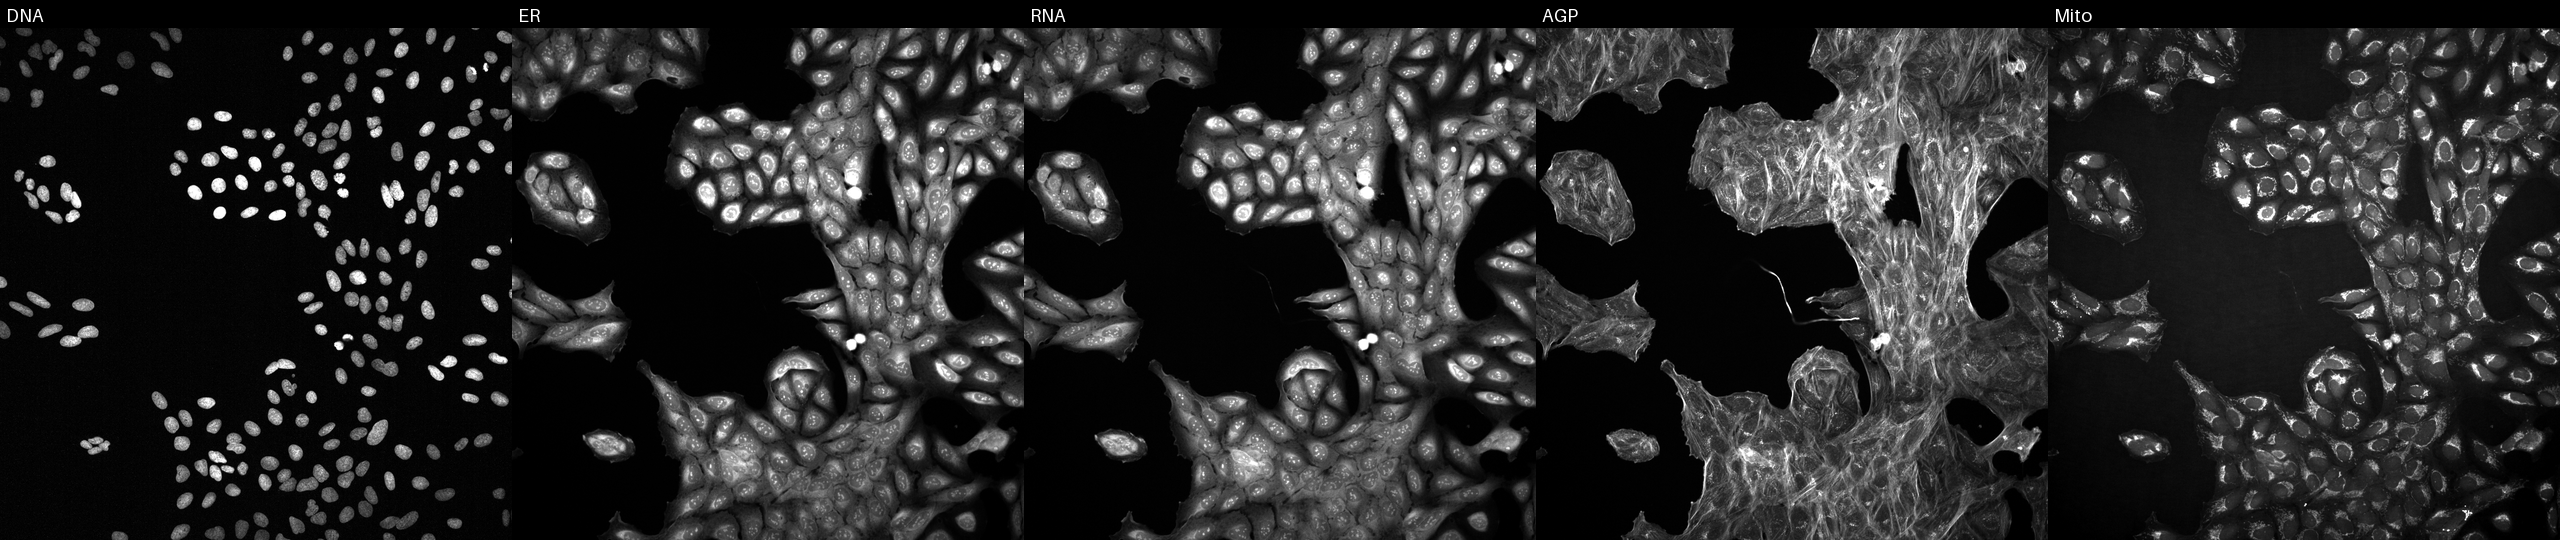
Five-channel Cell Painting image of U2OS cells treated with a small-molecule compound. Channels (left→right): DNA, ER, RNA, AGP, and Mito.